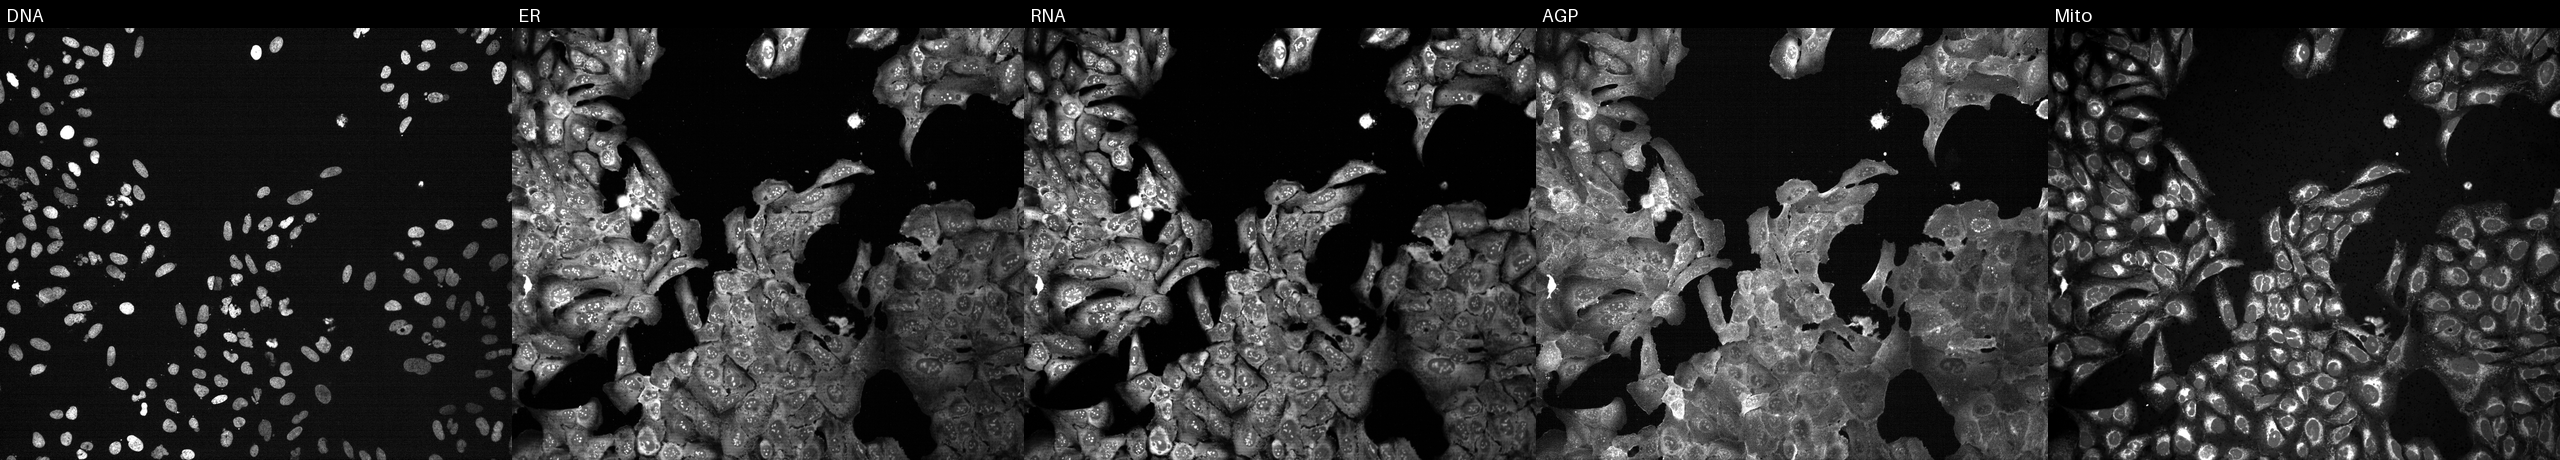
U2OS cells, Cell Painting assay, with BUB3 knocked out by CRISPR. Channels (left→right): DNA (nuclei); ER (endoplasmic reticulum); RNA (nucleoli and cytoplasmic RNA); AGP (actin cytoskeleton, Golgi, and plasma membrane); Mito (mitochondria). Each panel is percentile-stretched 16-bit fluorescence.